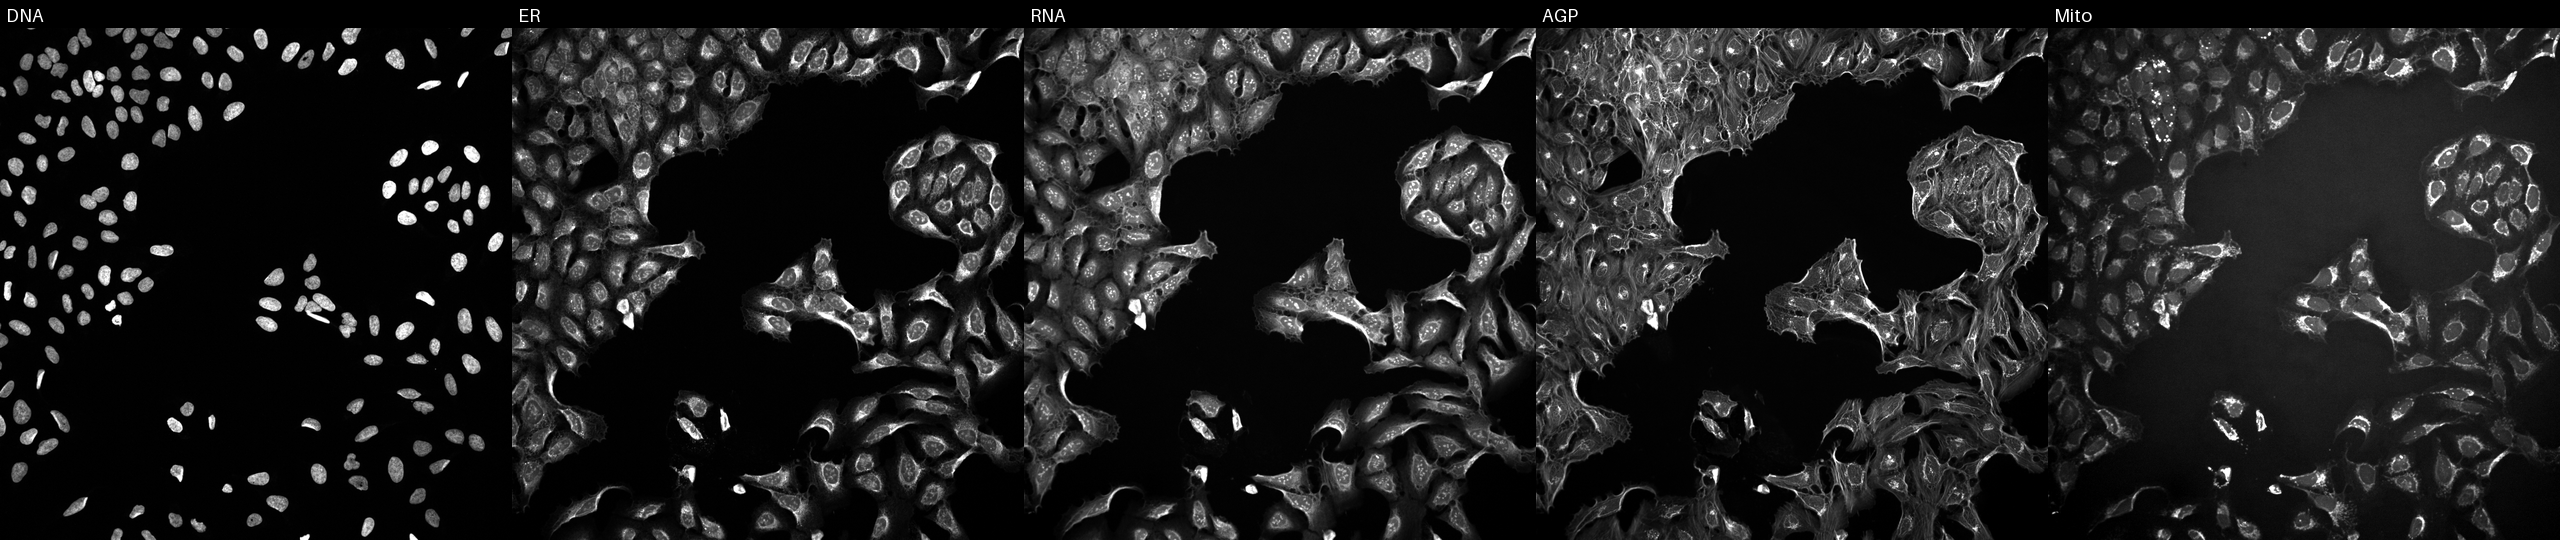
Five-channel Cell Painting image of U2OS cells treated with DMSO vehicle only (negative control). Channels (left→right): DNA, ER, RNA, AGP, and Mito.